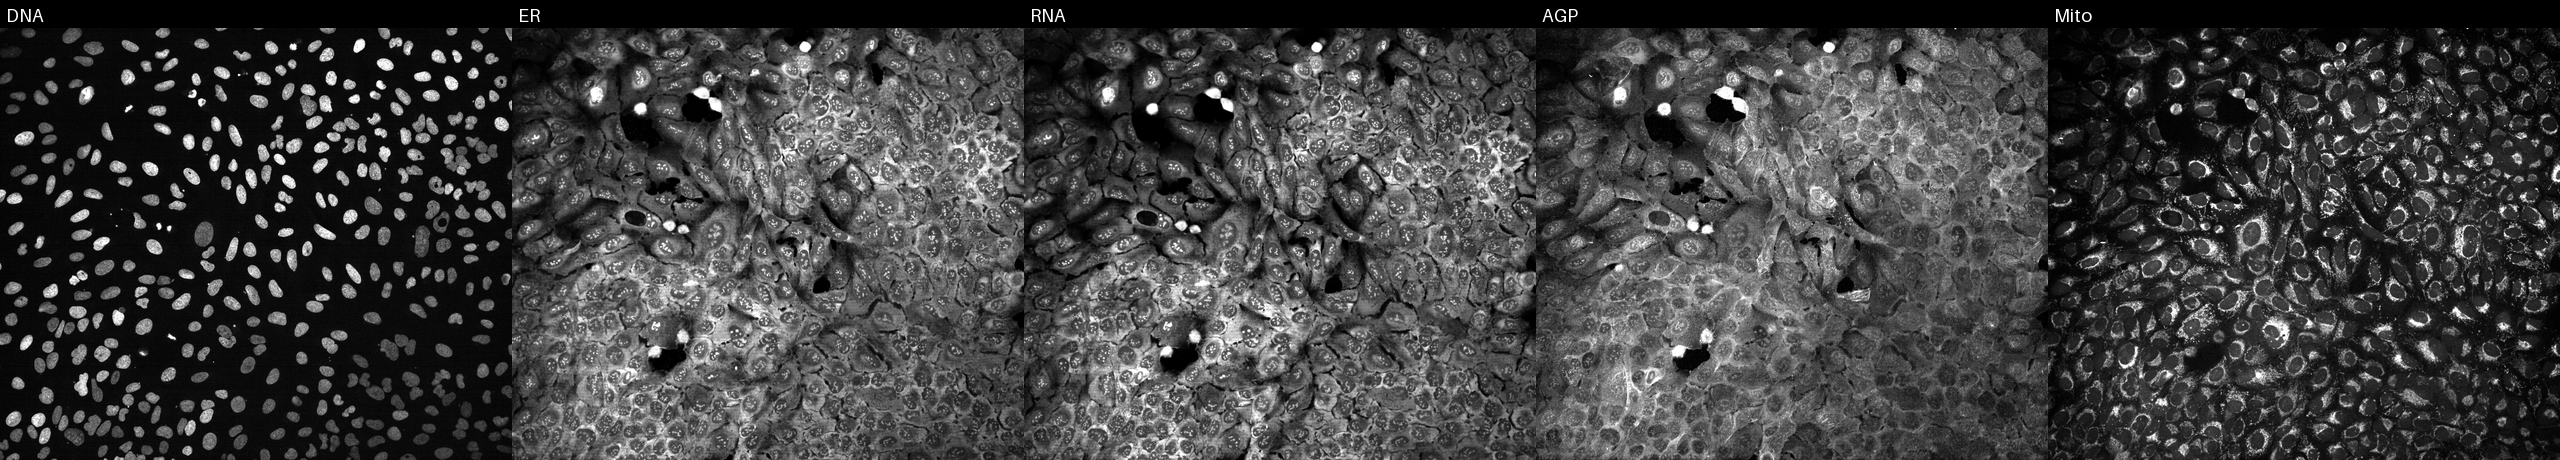
U2OS cells, Cell Painting assay, following CRISPR knockout of CYP4Z1 (JUMP id JCP2022_801659). Panels show, left to right, DNA, ER, RNA, AGP, and Mito. Each panel is percentile-stretched 16-bit fluorescence.